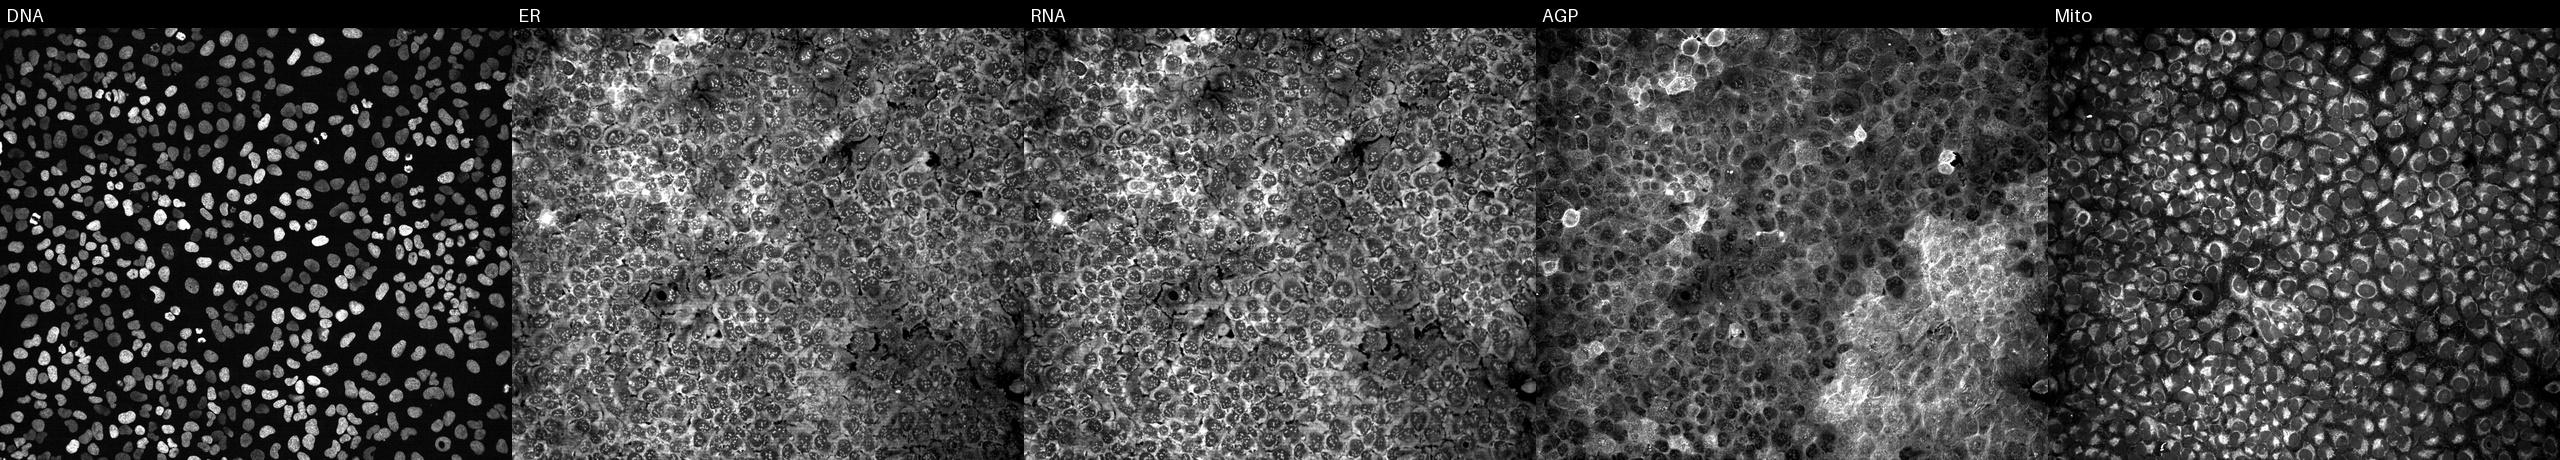
High-content fluorescence microscopy (Cell Painting). Cell line: U2OS. Perturbation: with no CRISPR guide (negative control). The five panels, left to right, show DNA (nuclei); ER (endoplasmic reticulum); RNA (nucleoli and cytoplasmic RNA); AGP (actin cytoskeleton, Golgi, and plasma membrane); Mito (mitochondria). Source 13, plate CP-CC9-R2-01, well G23.